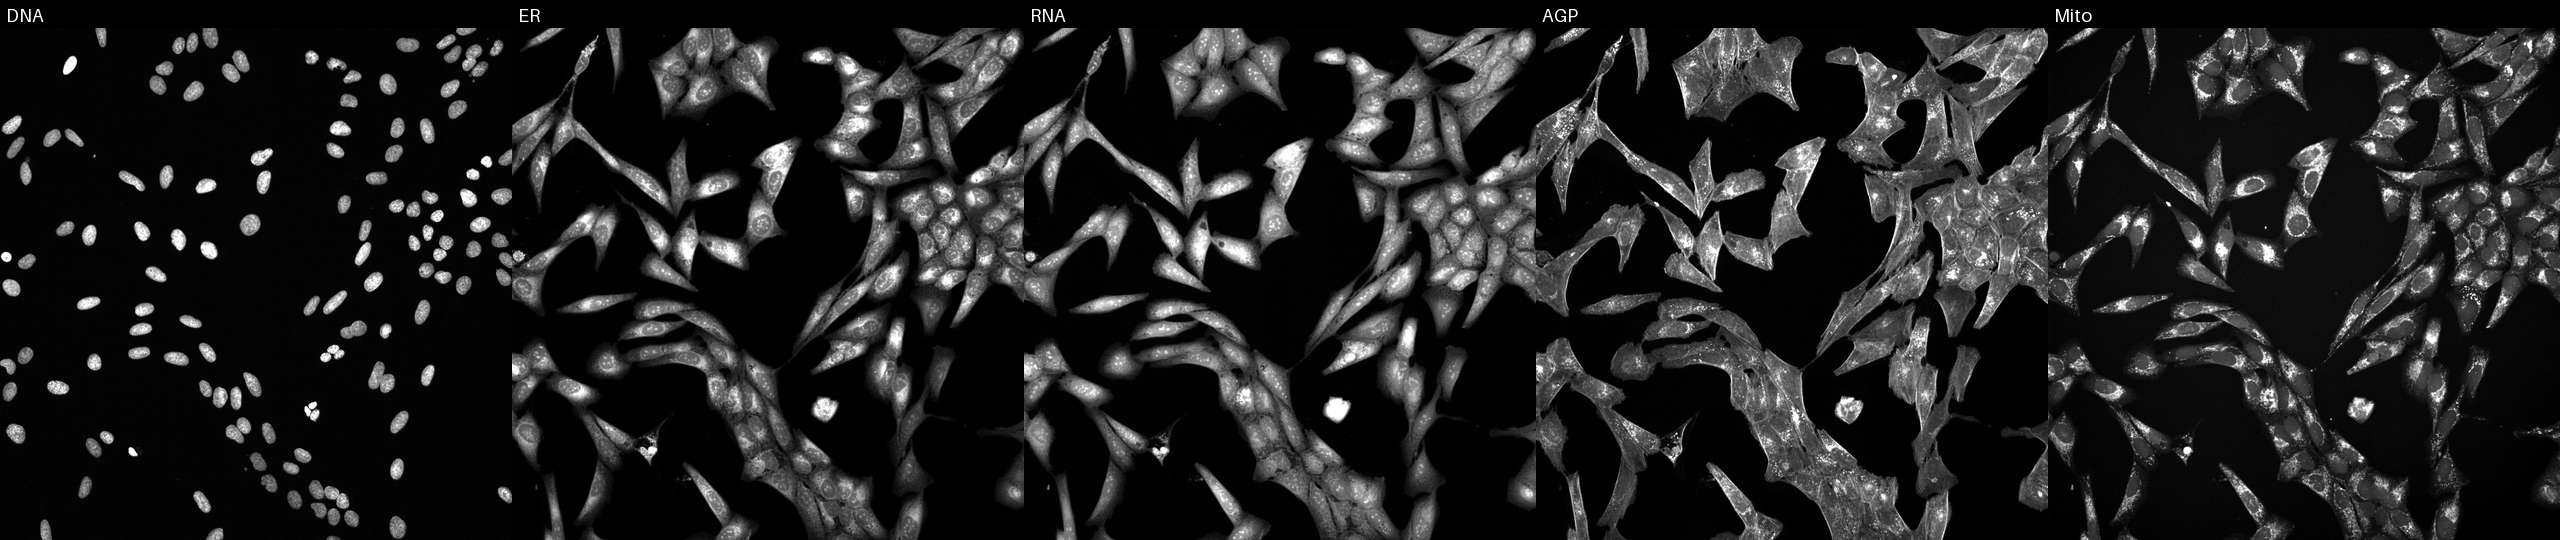
High-content fluorescence microscopy (Cell Painting). Cell line: U2OS. Perturbation: perturbed with a small-molecule compound (InChIKey URBJMIGQPUNEIU-UHFFFAOYSA-N) [SMILES: CC1CCCCN1CCCNC(=O)c1cc(-c2ccccc2)nc2cc(C(C)(C)C)nn12]. The five panels, left to right, show DNA, ER, RNA, AGP, and Mito. Source 6, plate 110000293083, well P16.